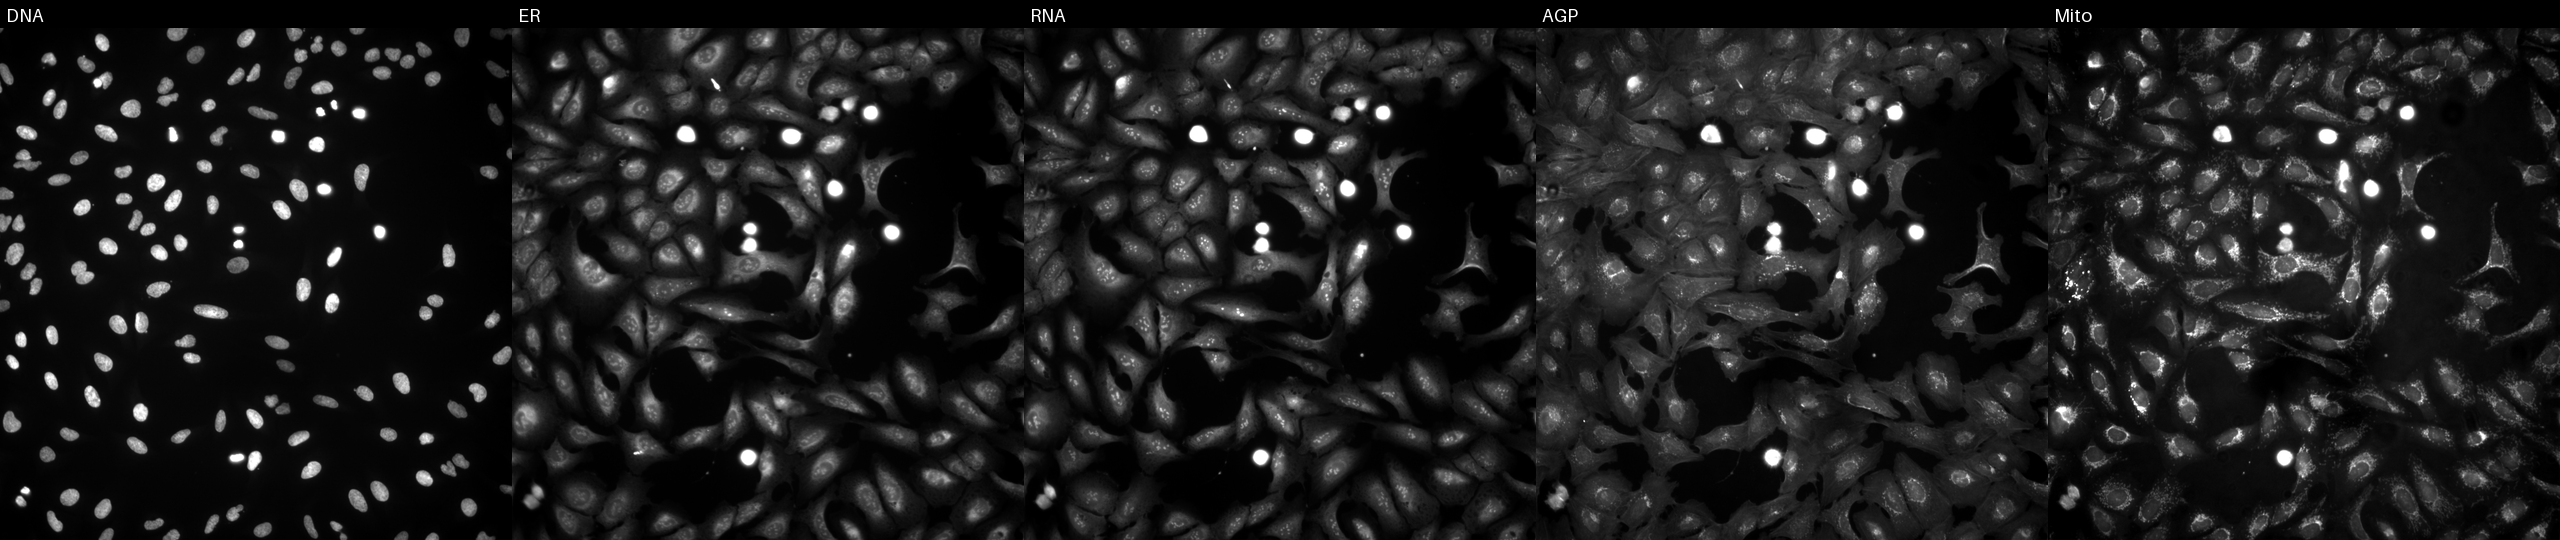
Five-channel Cell Painting image of U2OS cells overexpressing H2AC12 via ORF transduction. The five panels, left to right, show DNA (nuclei); ER (endoplasmic reticulum); RNA (nucleoli and cytoplasmic RNA); AGP (actin cytoskeleton, Golgi, and plasma membrane); Mito (mitochondria).